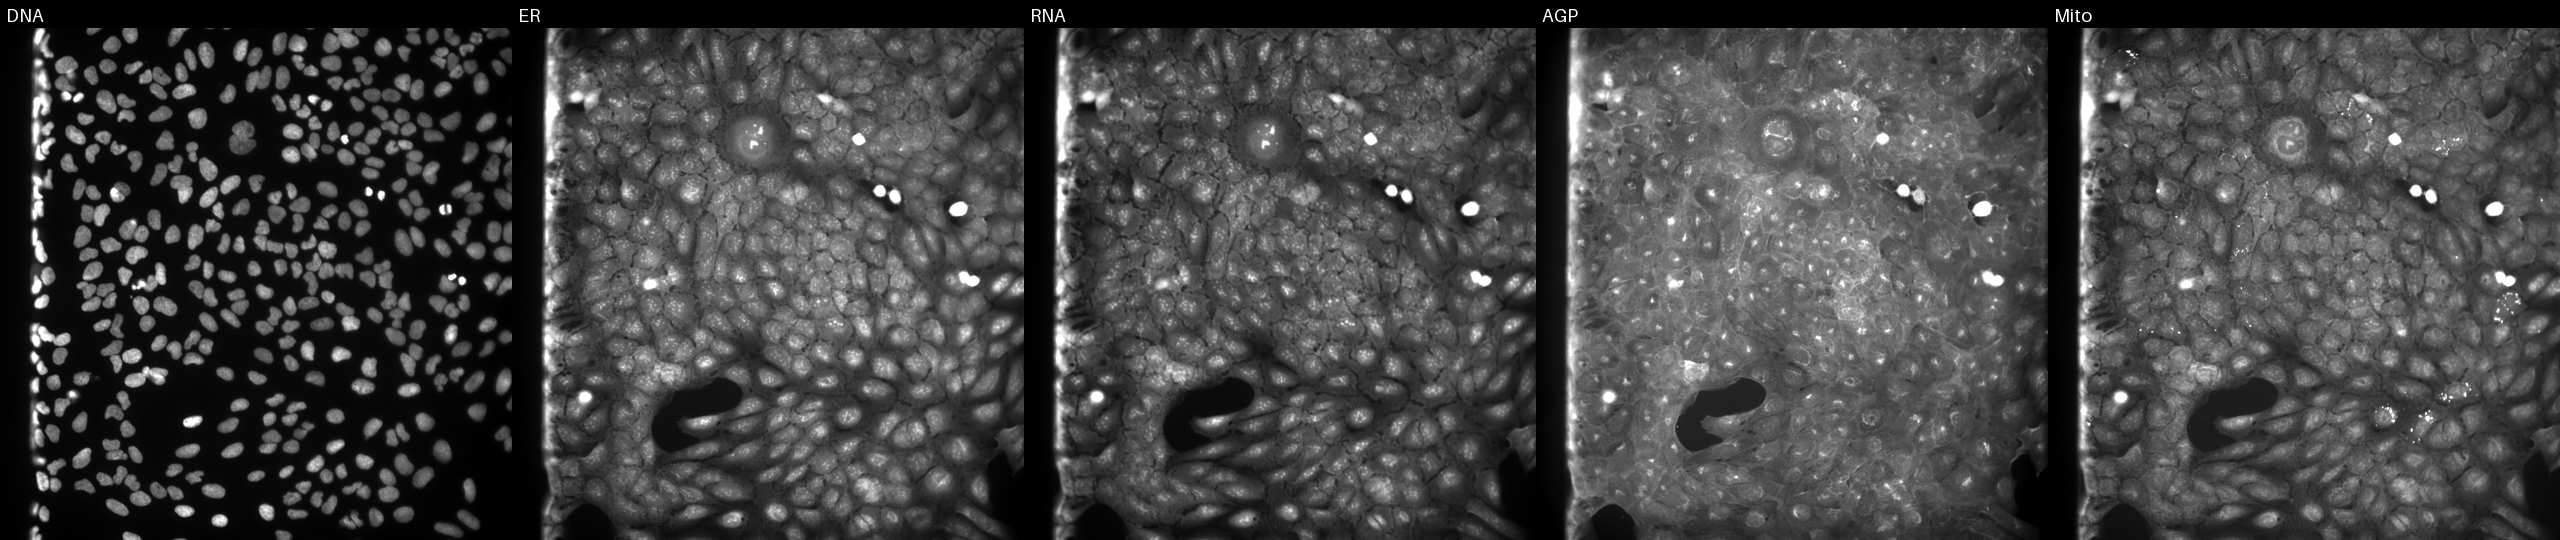
Five-channel Cell Painting image of U2OS cells perturbed with a small-molecule compound (InChIKey YZNOCZYSARSFSL-UHFFFAOYSA-N) (JUMP id JCP2022_111893). The five panels, left to right, show Hoechst 33342, concanavalin A, SYTO 14, phalloidin and WGA, MitoTracker. Source 9, plate GR00003382, well G05.